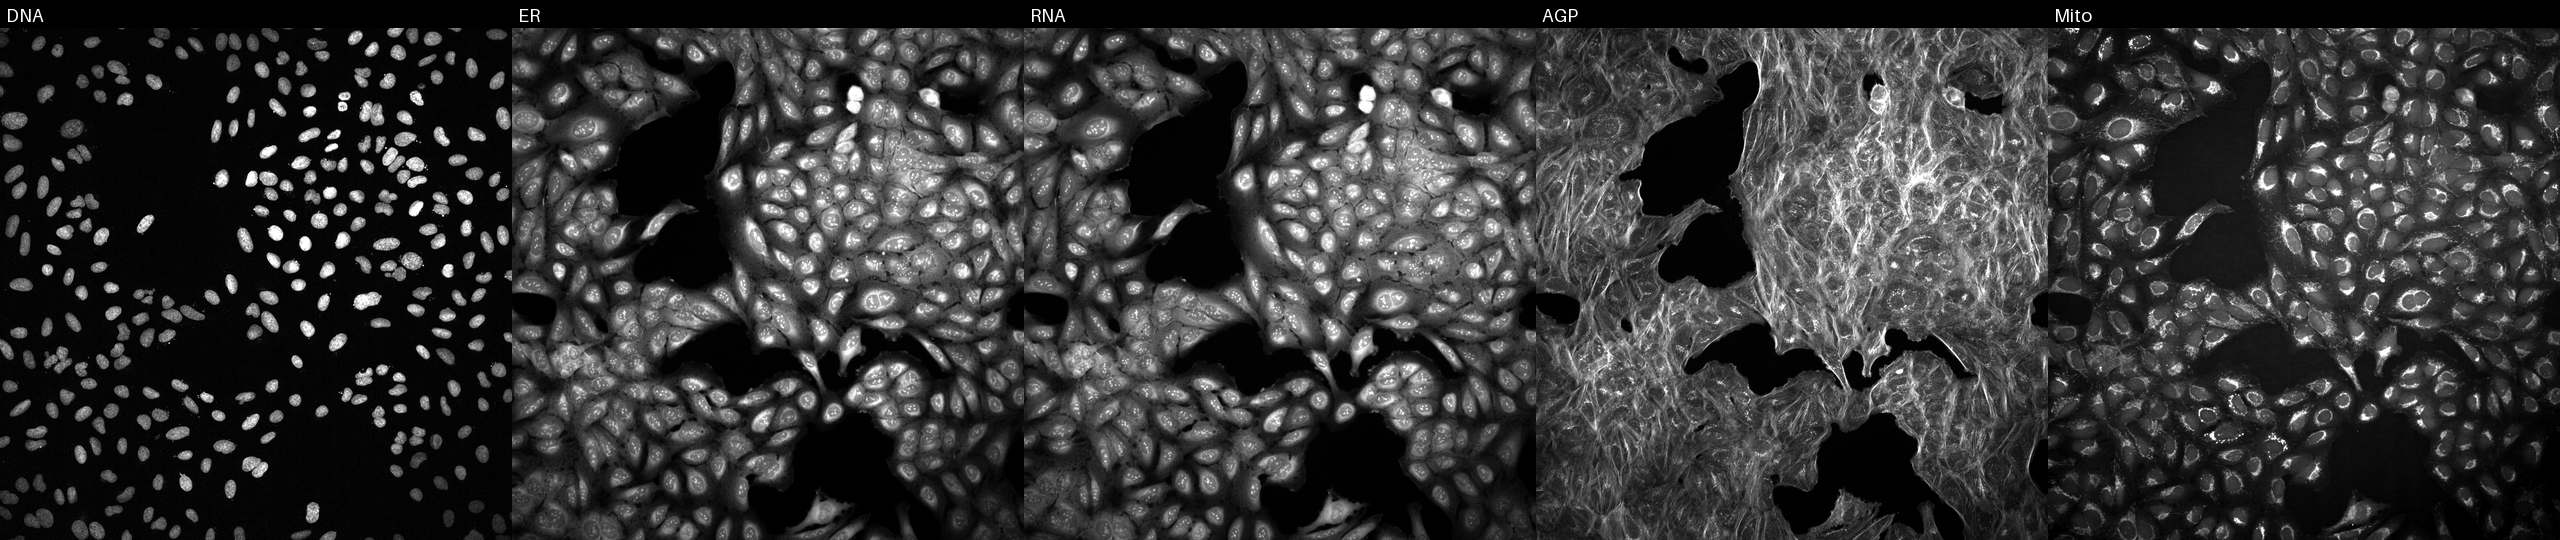
U2OS cells, Cell Painting assay, perturbed with a small-molecule compound (InChIKey TTYSYNWGNSXKRF-UHFFFAOYSA-N). Panels show, left to right, Hoechst 33342, concanavalin A, SYTO 14, phalloidin and WGA, MitoTracker. Each panel is percentile-stretched 16-bit fluorescence. Source 2, plate 1053601756, well I21.